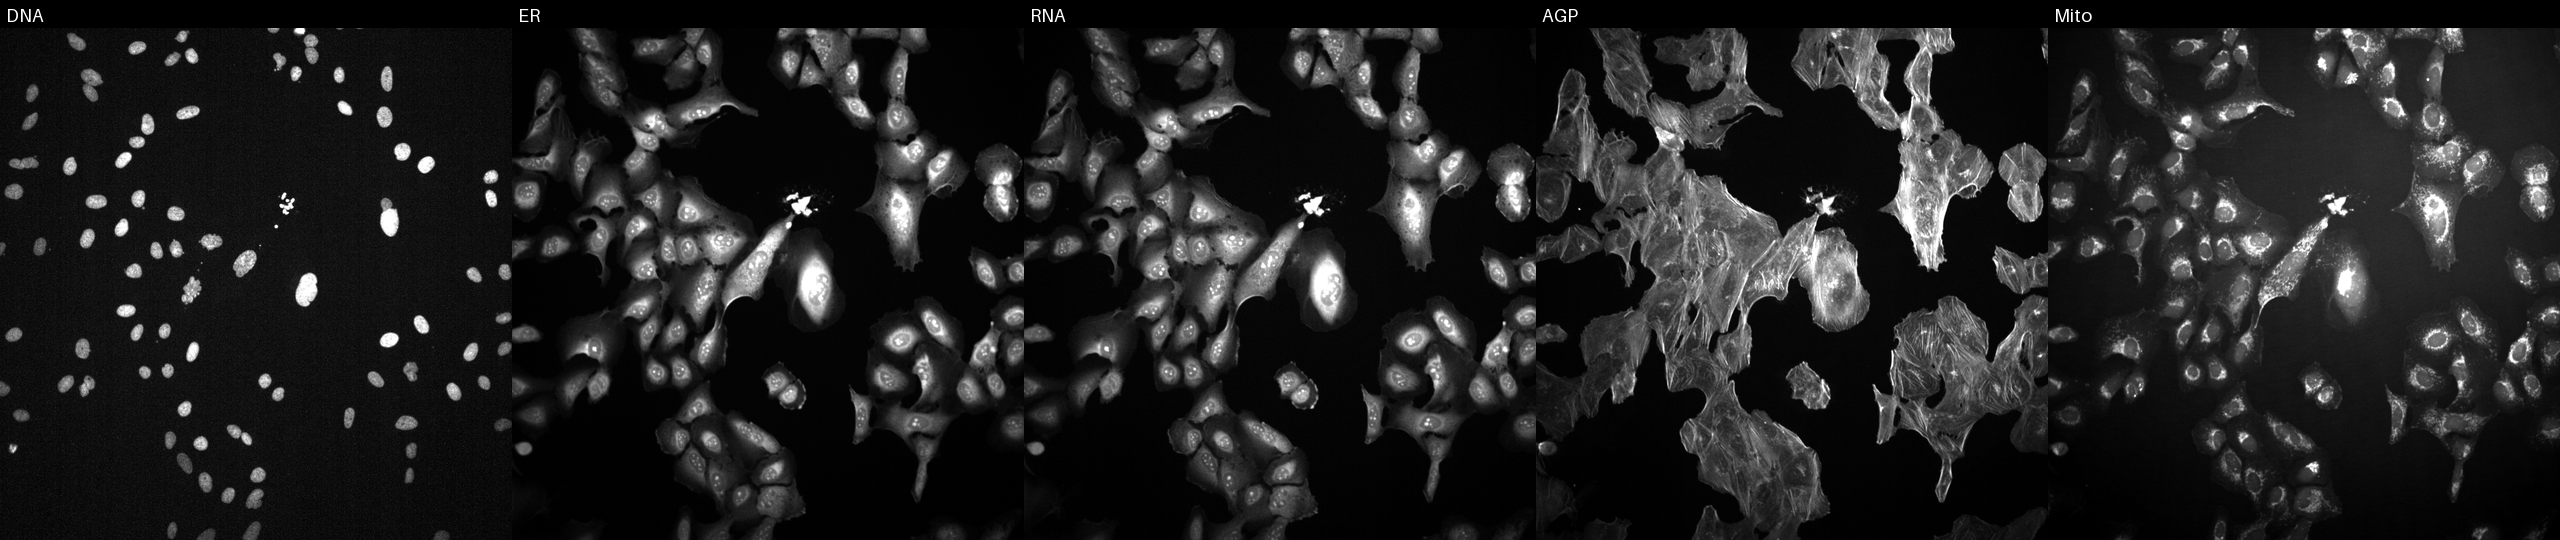
Five-channel Cell Painting image of U2OS cells treated with TC-S-7004 (positive-control compound). The five panels, left to right, show DNA, ER, RNA, AGP, and Mito.